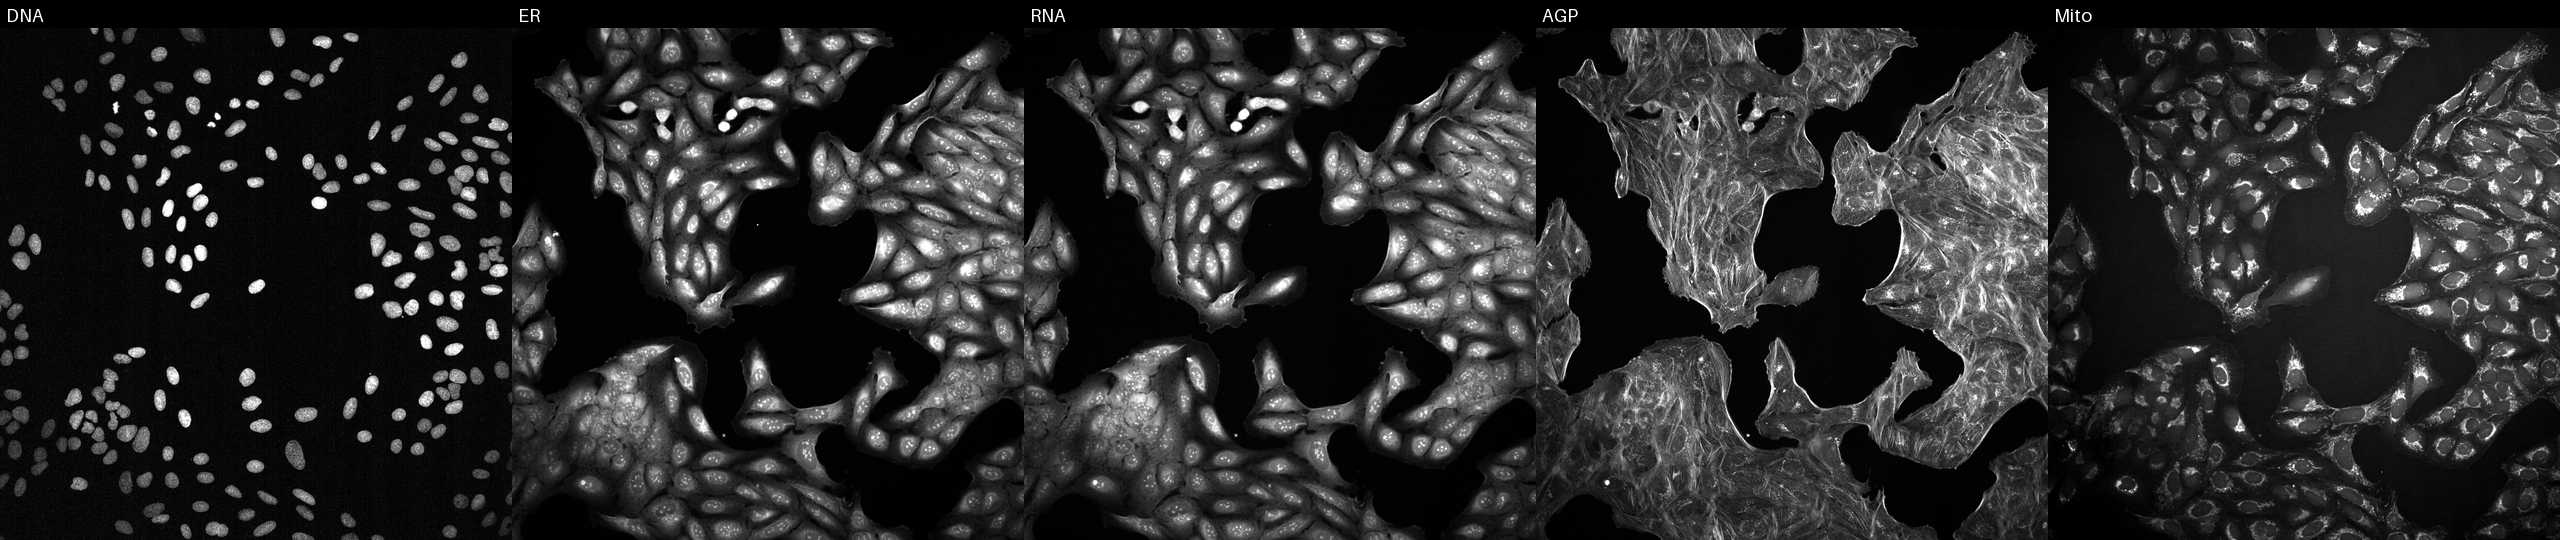
Panels show, left to right, DNA, ER, RNA, AGP, and Mito. U2OS osteosarcoma cells exposed to a small-molecule compound (InChIKey WJBLNOPPDWQMCH-UHFFFAOYSA-N) (JUMP id JCP2022_099089). Cell Painting assay, JUMP-CP dataset.